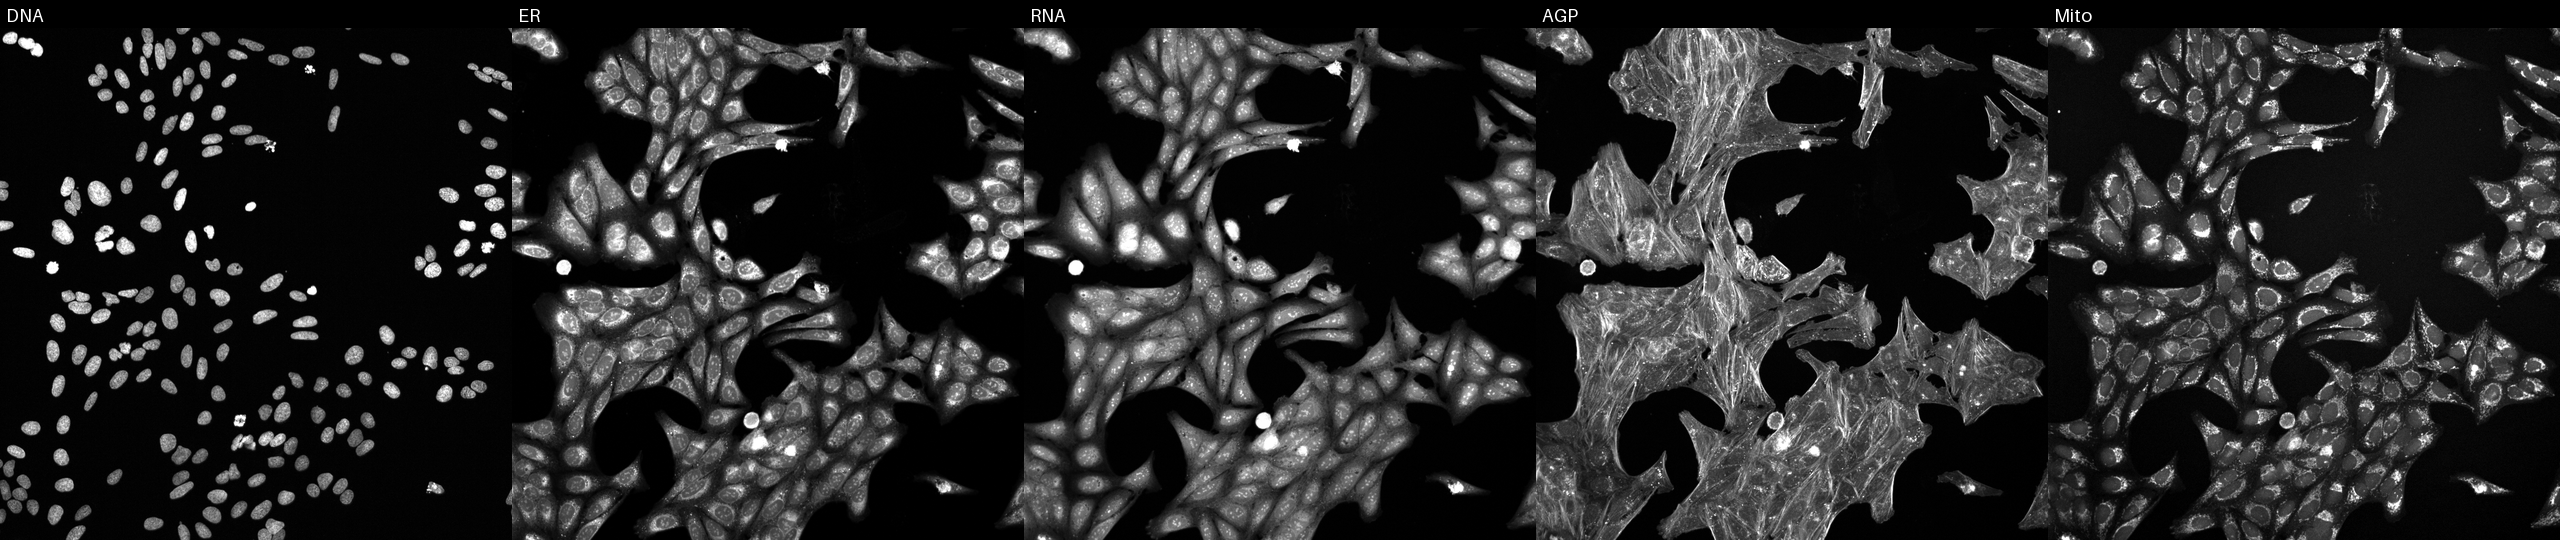
Panels show, left to right, DNA (nuclei); ER (endoplasmic reticulum); RNA (nucleoli and cytoplasmic RNA); AGP (actin cytoskeleton, Golgi, and plasma membrane); Mito (mitochondria). U2OS osteosarcoma cells perturbed with a small-molecule compound (InChIKey AECDBHGVIIRMOI-UHFFFAOYSA-N) (JUMP id JCP2022_000794). Cell Painting assay, JUMP-CP dataset.